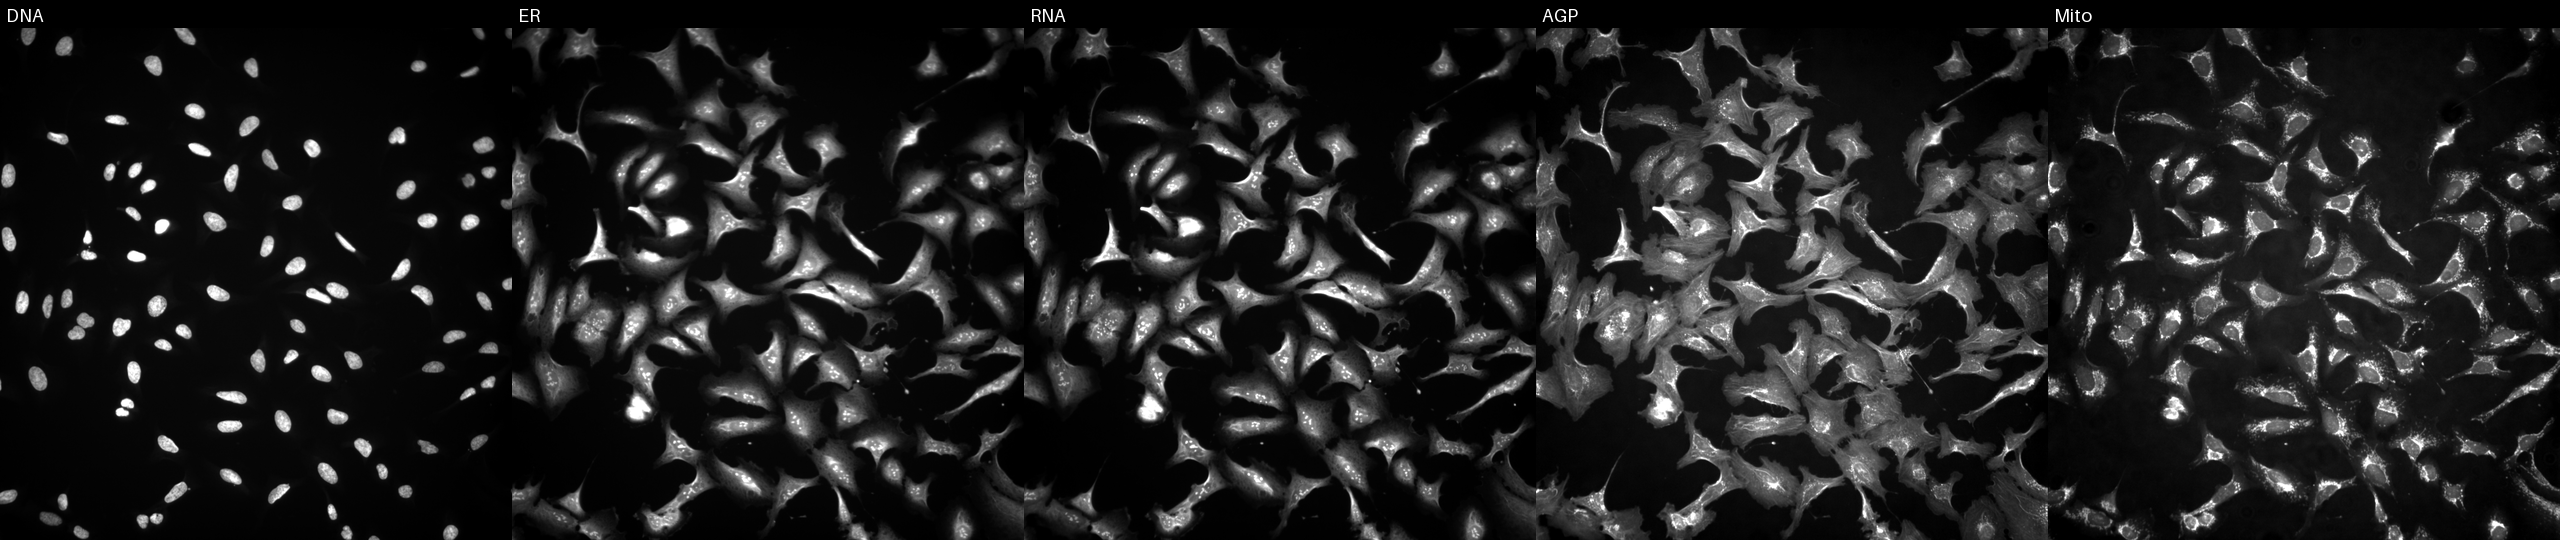
The five panels, left to right, show DNA, ER, RNA, AGP, and Mito. U2OS osteosarcoma cells transduced with an ORF construct for EGR3 (JUMP id JCP2022_900457). Cell Painting assay, JUMP-CP dataset.